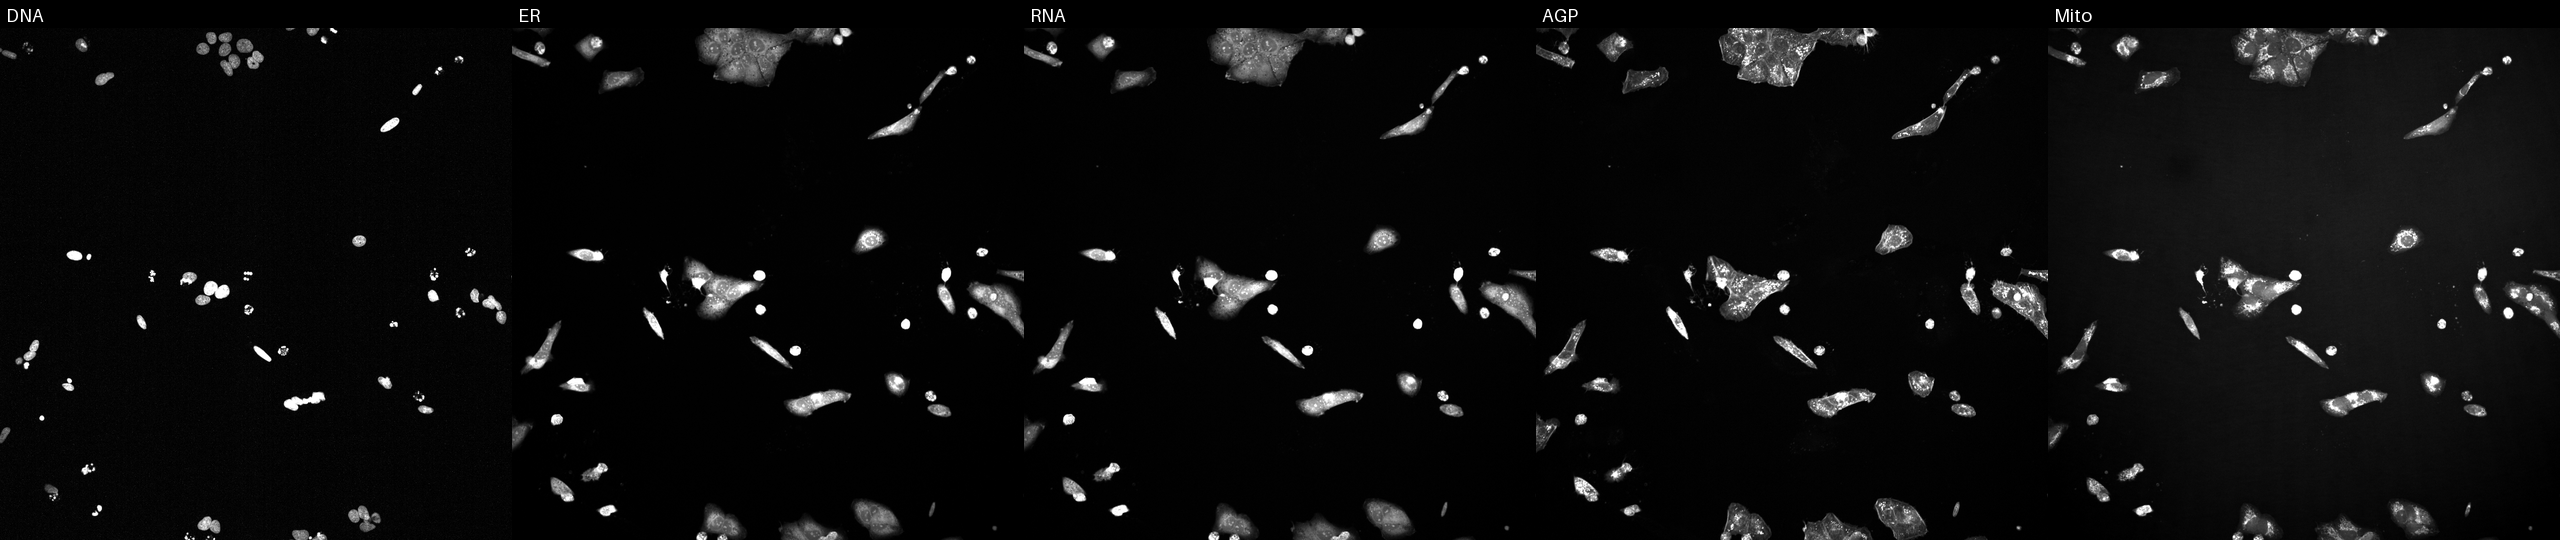
High-content fluorescence microscopy (Cell Painting). Cell line: U2OS. Perturbation: treated with a small-molecule compound [SMILES: COc1ccc(N(C(=O)Oc2c(C)cccc2C)c2cc[nH]c(=Nc3ccc(N4CCN(C)CC4)cc3)n2)c(OC)c1]. Panels show, left to right, DNA (nuclei); ER (endoplasmic reticulum); RNA (nucleoli and cytoplasmic RNA); AGP (actin cytoskeleton, Golgi, and plasma membrane); Mito (mitochondria). Source 2, plate 1053600674, well K01.